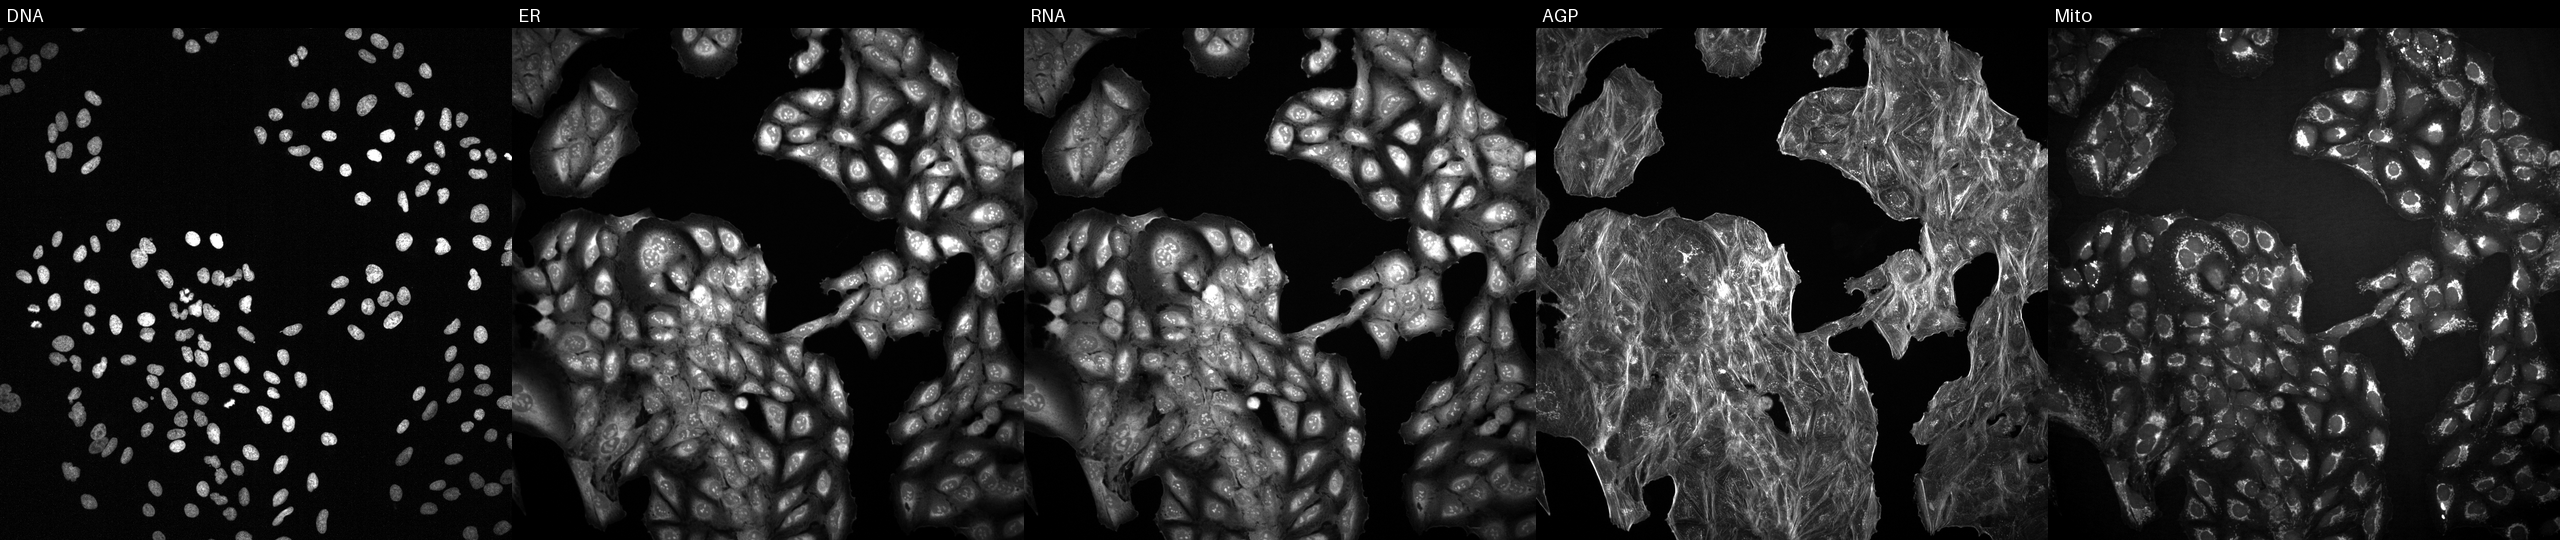
U2OS cells, Cell Painting assay, with an unidentified perturbation (not annotated in JUMP metadata). Panels show, left to right, Hoechst 33342, concanavalin A, SYTO 14, phalloidin and WGA, MitoTracker. Each panel is percentile-stretched 16-bit fluorescence.